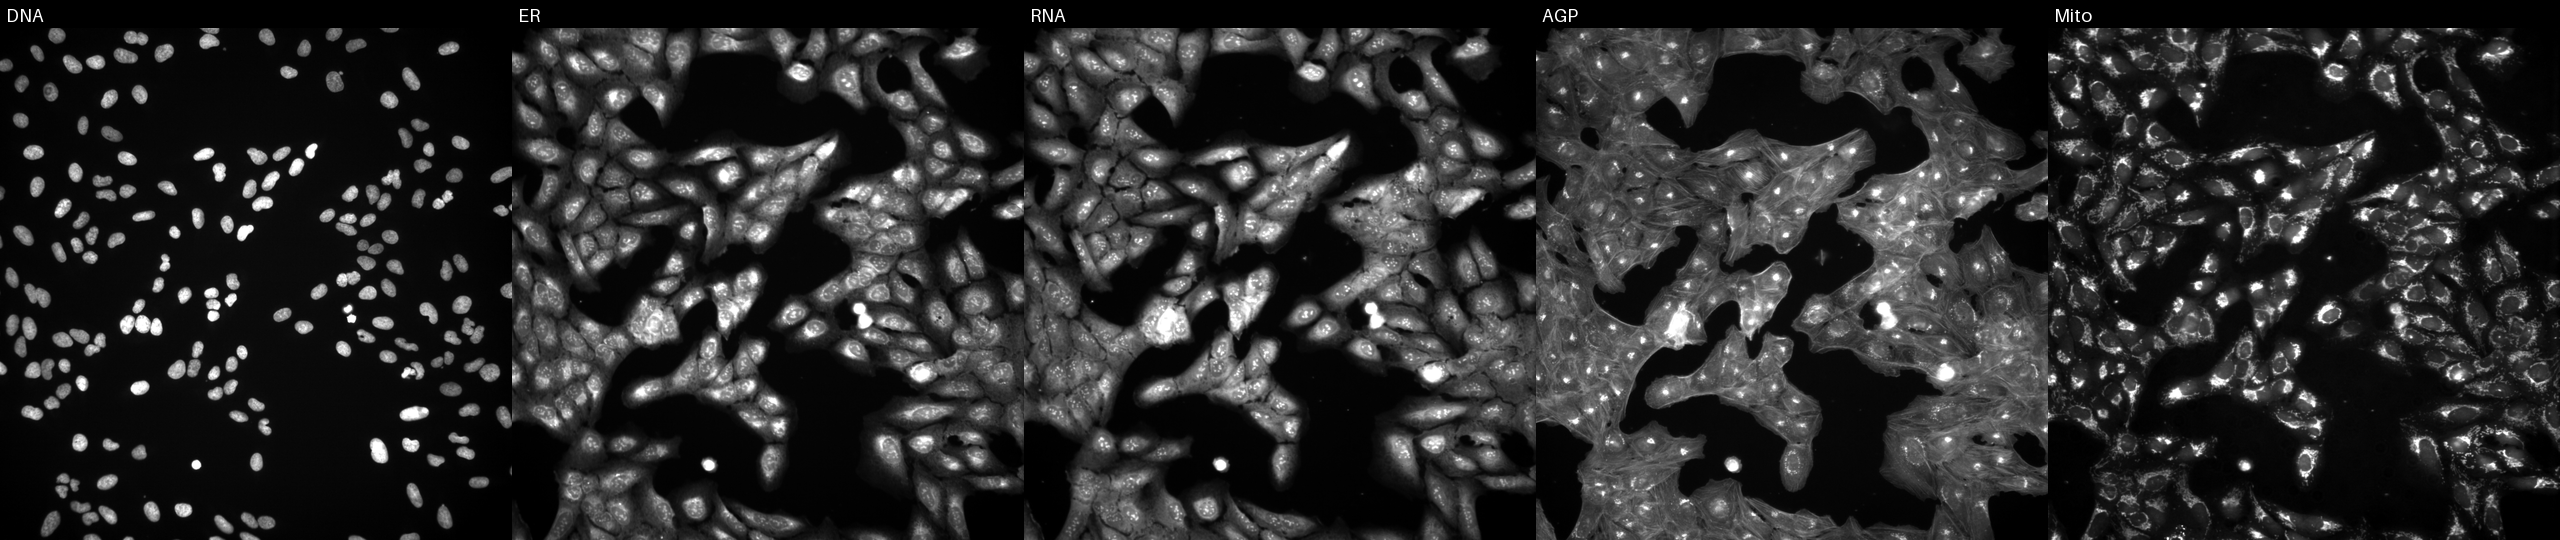
Five-channel Cell Painting image of U2OS cells untreated (empty-well control) (JUMP id JCP2022_999999). From left to right: DNA, ER, RNA, AGP, and Mito. Source 3, plate BR5867a3, well K19.